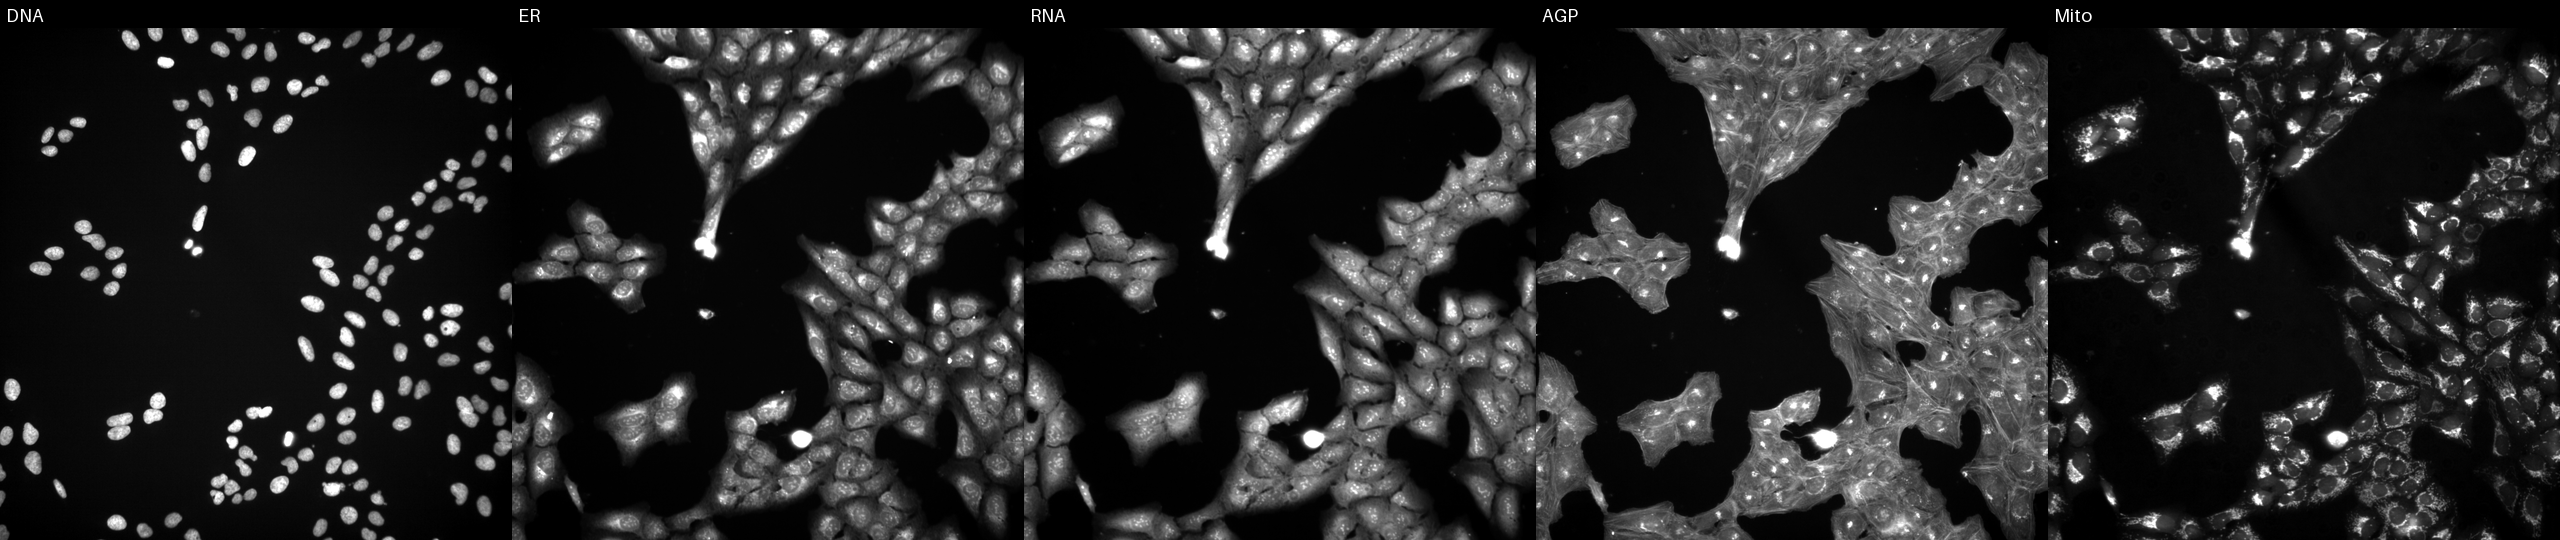
Five-channel Cell Painting image of U2OS cells treated with a small-molecule compound (JUMP id JCP2022_107658). Panels show, left to right, DNA (nuclei); ER (endoplasmic reticulum); RNA (nucleoli and cytoplasmic RNA); AGP (actin cytoskeleton, Golgi, and plasma membrane); Mito (mitochondria).